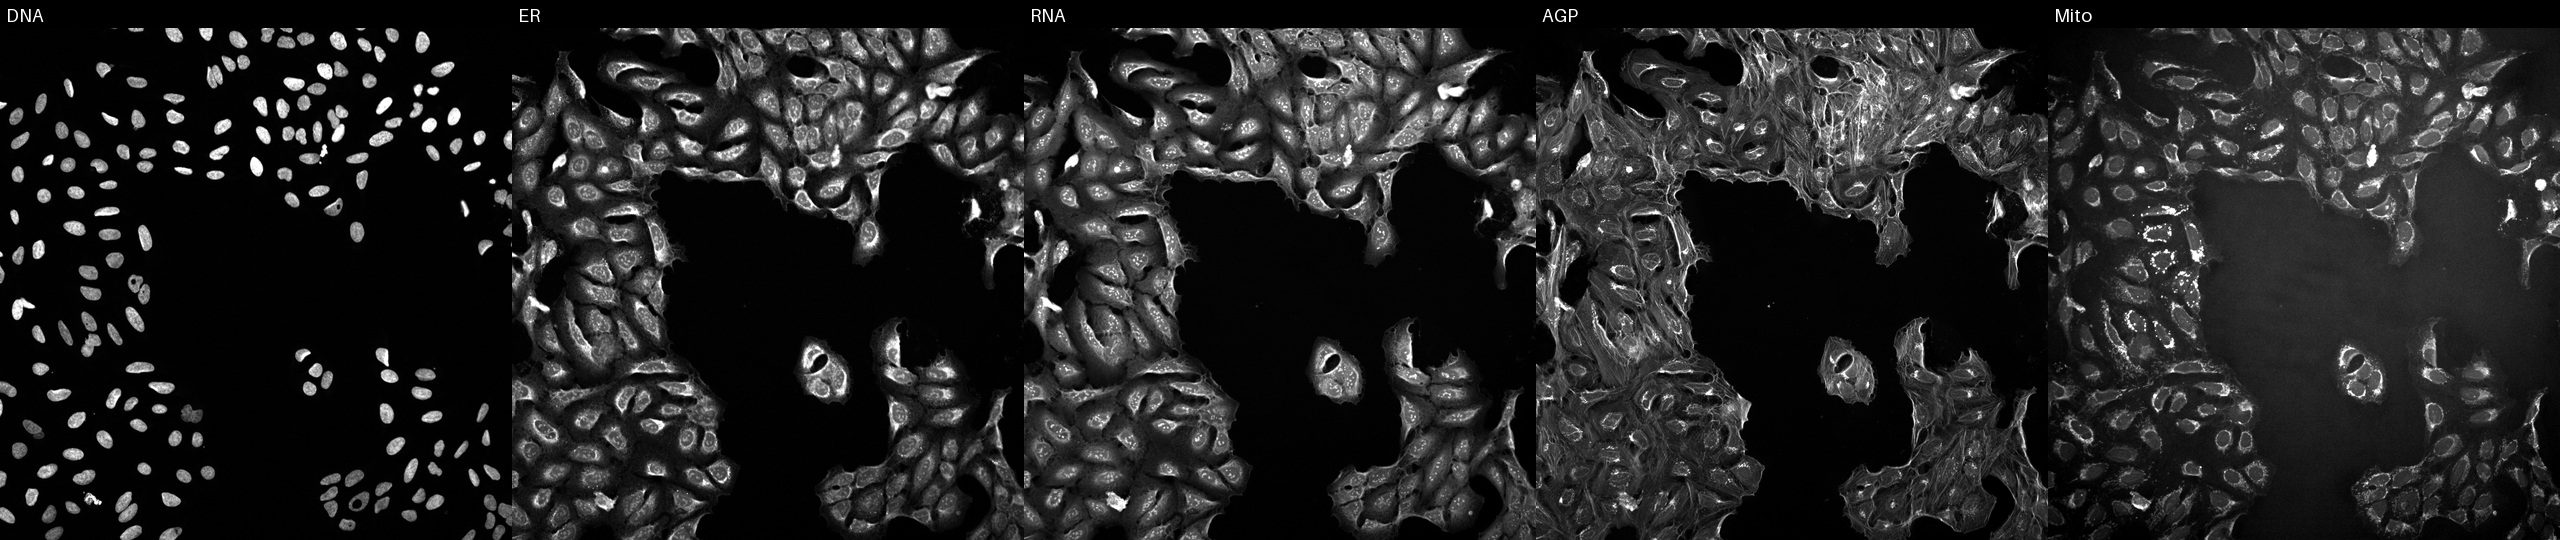
U2OS cells, Cell Painting assay, perturbed with a small-molecule compound (InChIKey ATOAKSXYYHSQPV-UHFFFAOYSA-N). The five panels, left to right, show Hoechst 33342, concanavalin A, SYTO 14, phalloidin and WGA, MitoTracker. Each panel is percentile-stretched 16-bit fluorescence.